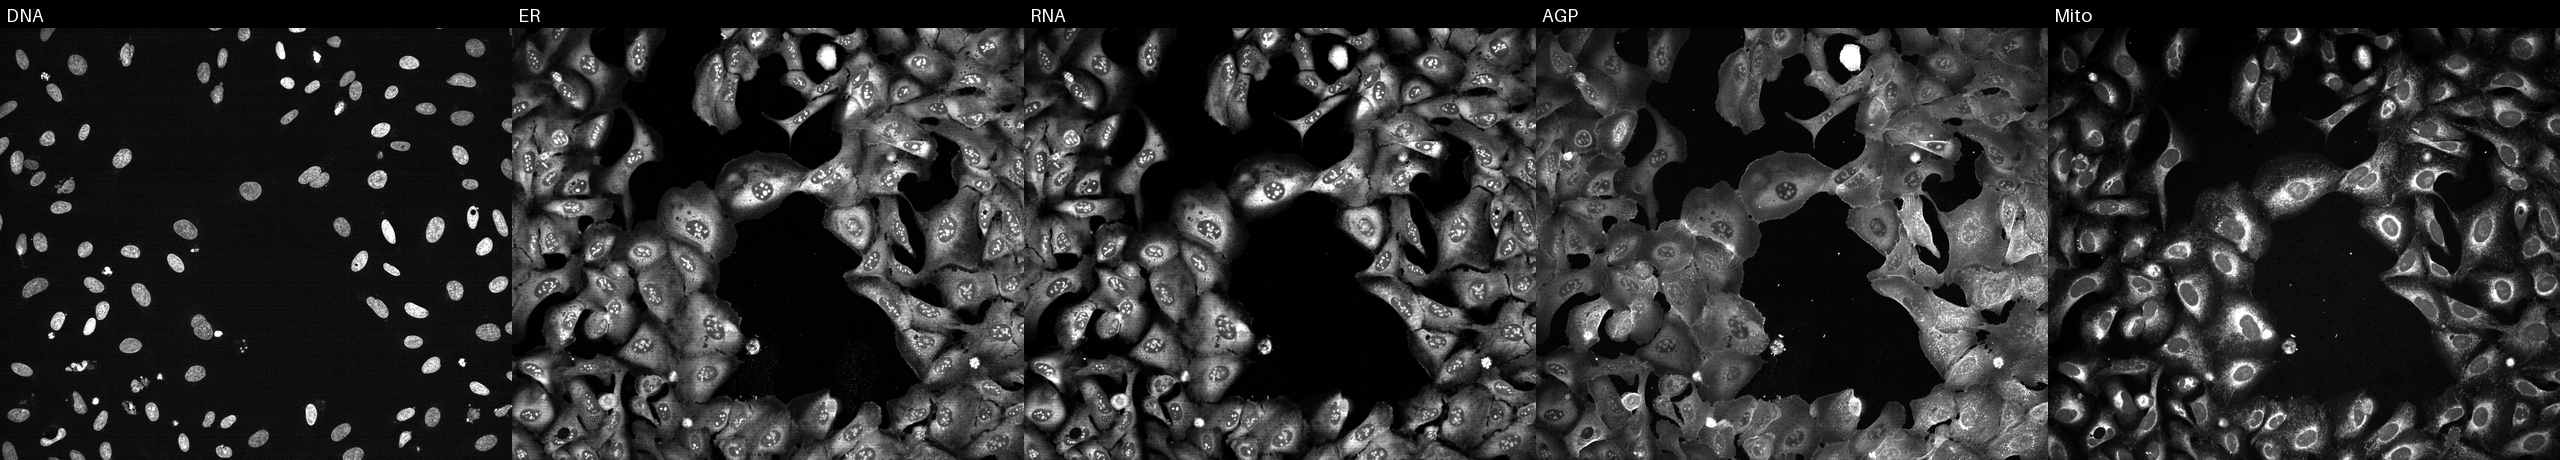
JUMP Cell Painting — CRISPR plate. U2OS cells CRISPR-edited to disrupt RPA1 (JUMP id JCP2022_806097). Panels show, left to right, Hoechst 33342, concanavalin A, SYTO 14, phalloidin and WGA, MitoTracker.